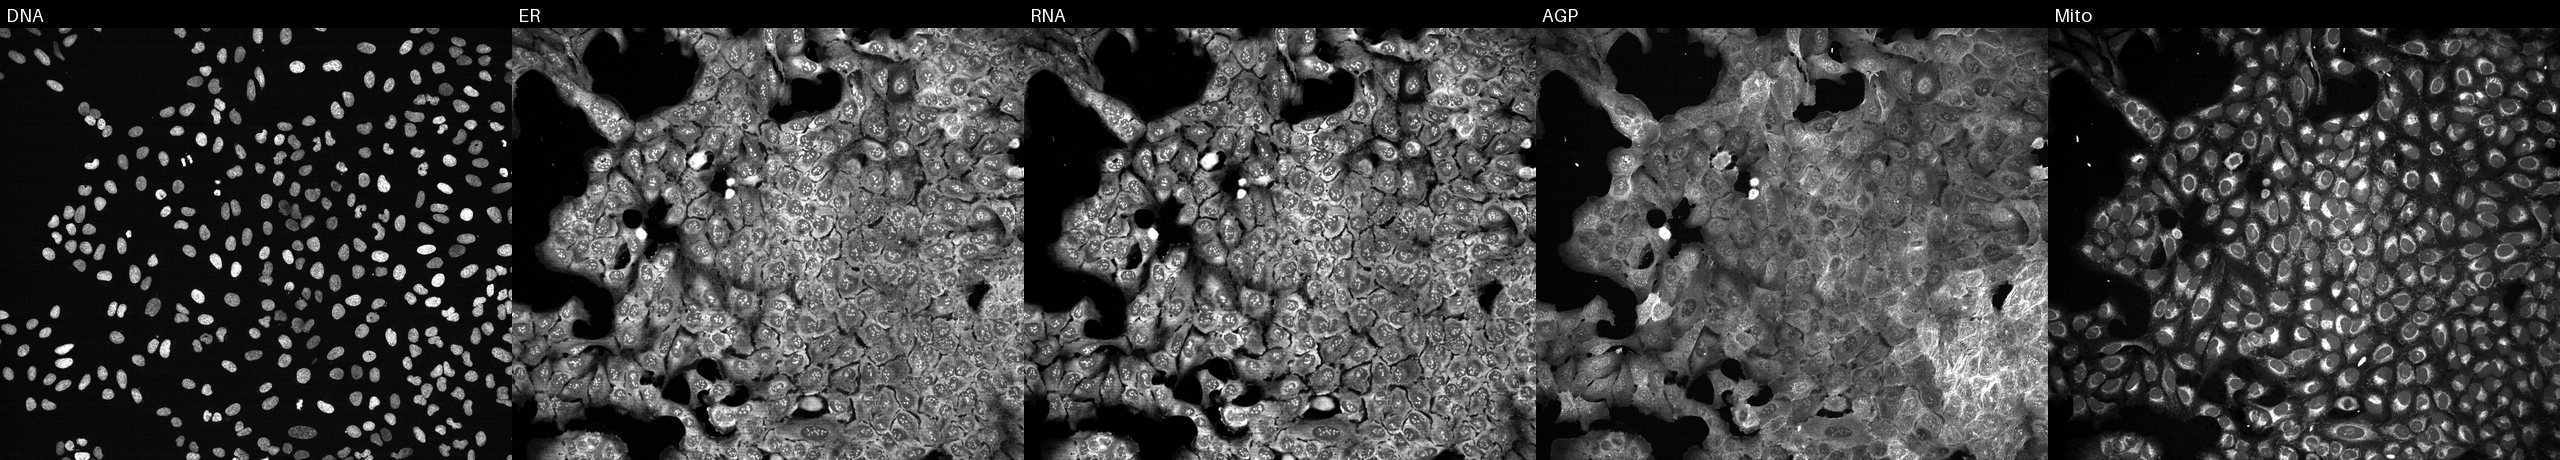
This image strip shows the five Cell Painting channels for a single field of U2OS cells CRISPR-edited to disrupt CD28. Channels (left→right): Hoechst 33342, concanavalin A, SYTO 14, phalloidin and WGA, MitoTracker.